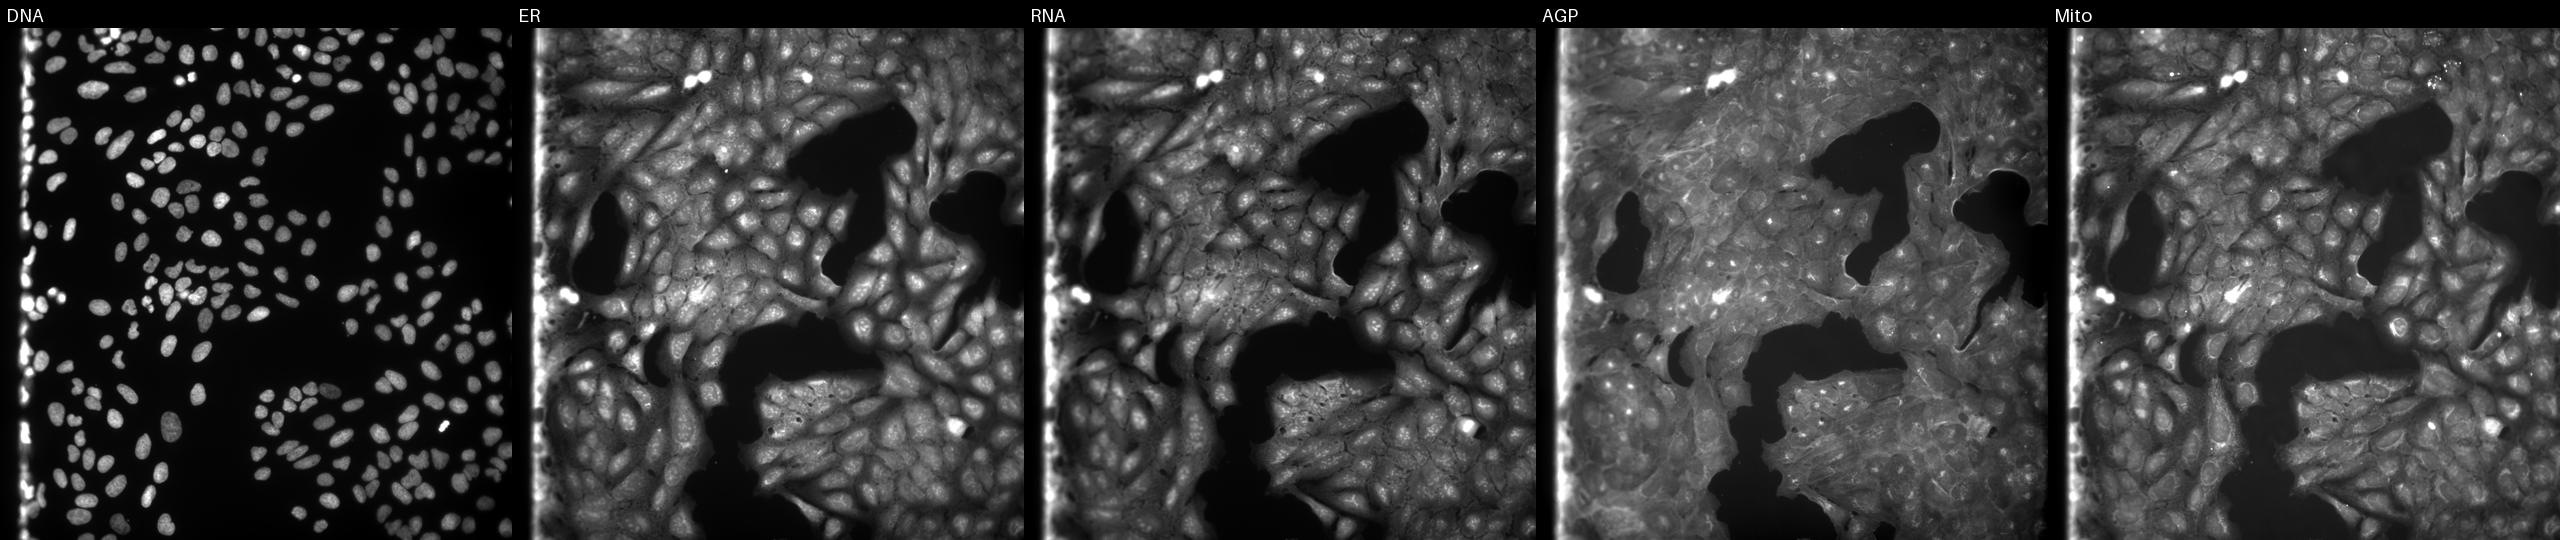
High-content fluorescence microscopy (Cell Painting). Cell line: U2OS. Perturbation: treated with DMSO vehicle only (negative control). Channels (left→right): Hoechst 33342, concanavalin A, SYTO 14, phalloidin and WGA, MitoTracker. Source 9, plate GR00003381, well I02.